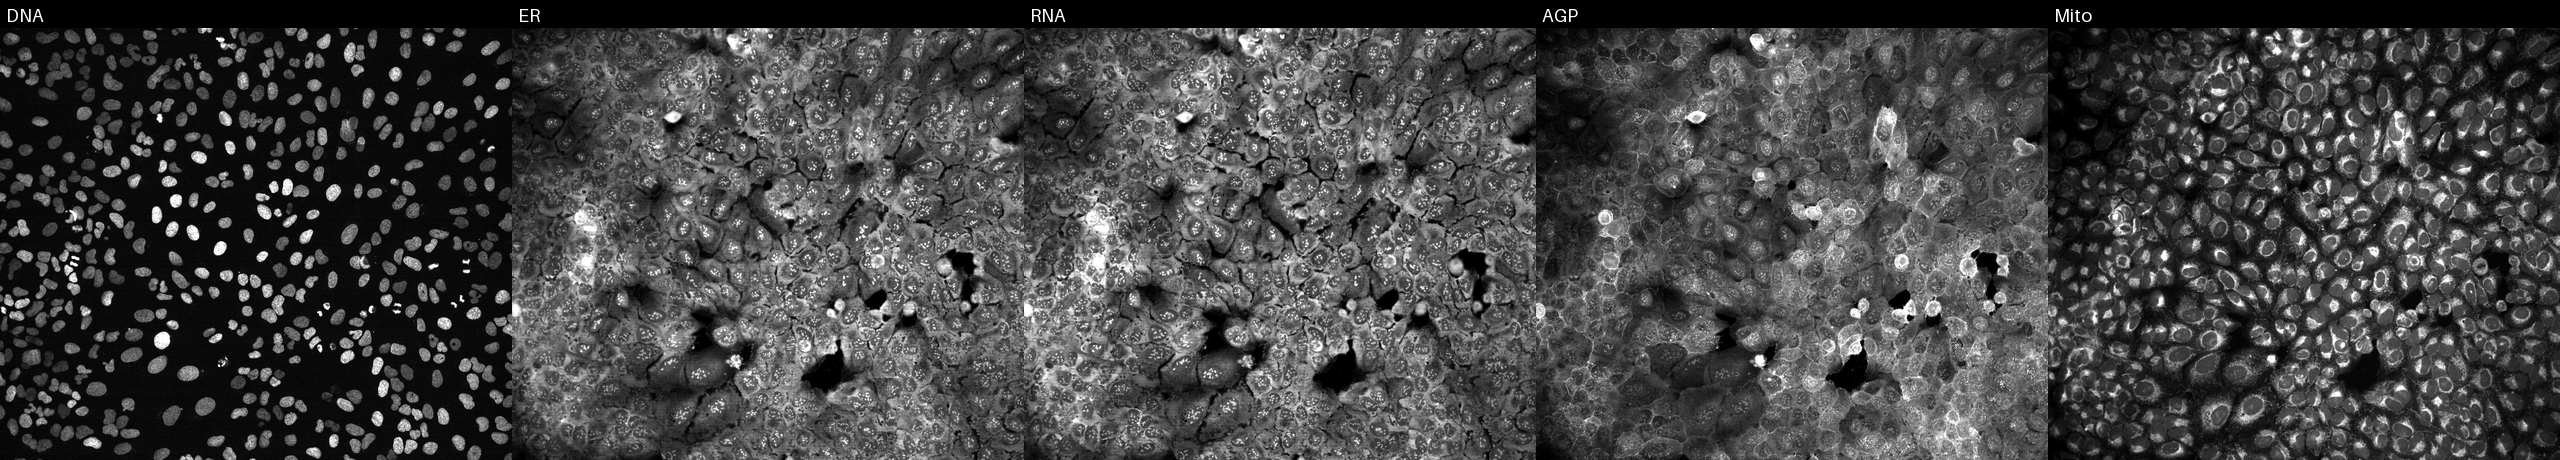
U2OS cells, Cell Painting assay, CRISPR-edited to disrupt AACS (JUMP id JCP2022_800007). Channels (left→right): DNA (nuclei); ER (endoplasmic reticulum); RNA (nucleoli and cytoplasmic RNA); AGP (actin cytoskeleton, Golgi, and plasma membrane); Mito (mitochondria). Each panel is percentile-stretched 16-bit fluorescence. Source 13, plate CP-CC9-R4-04, well F22.